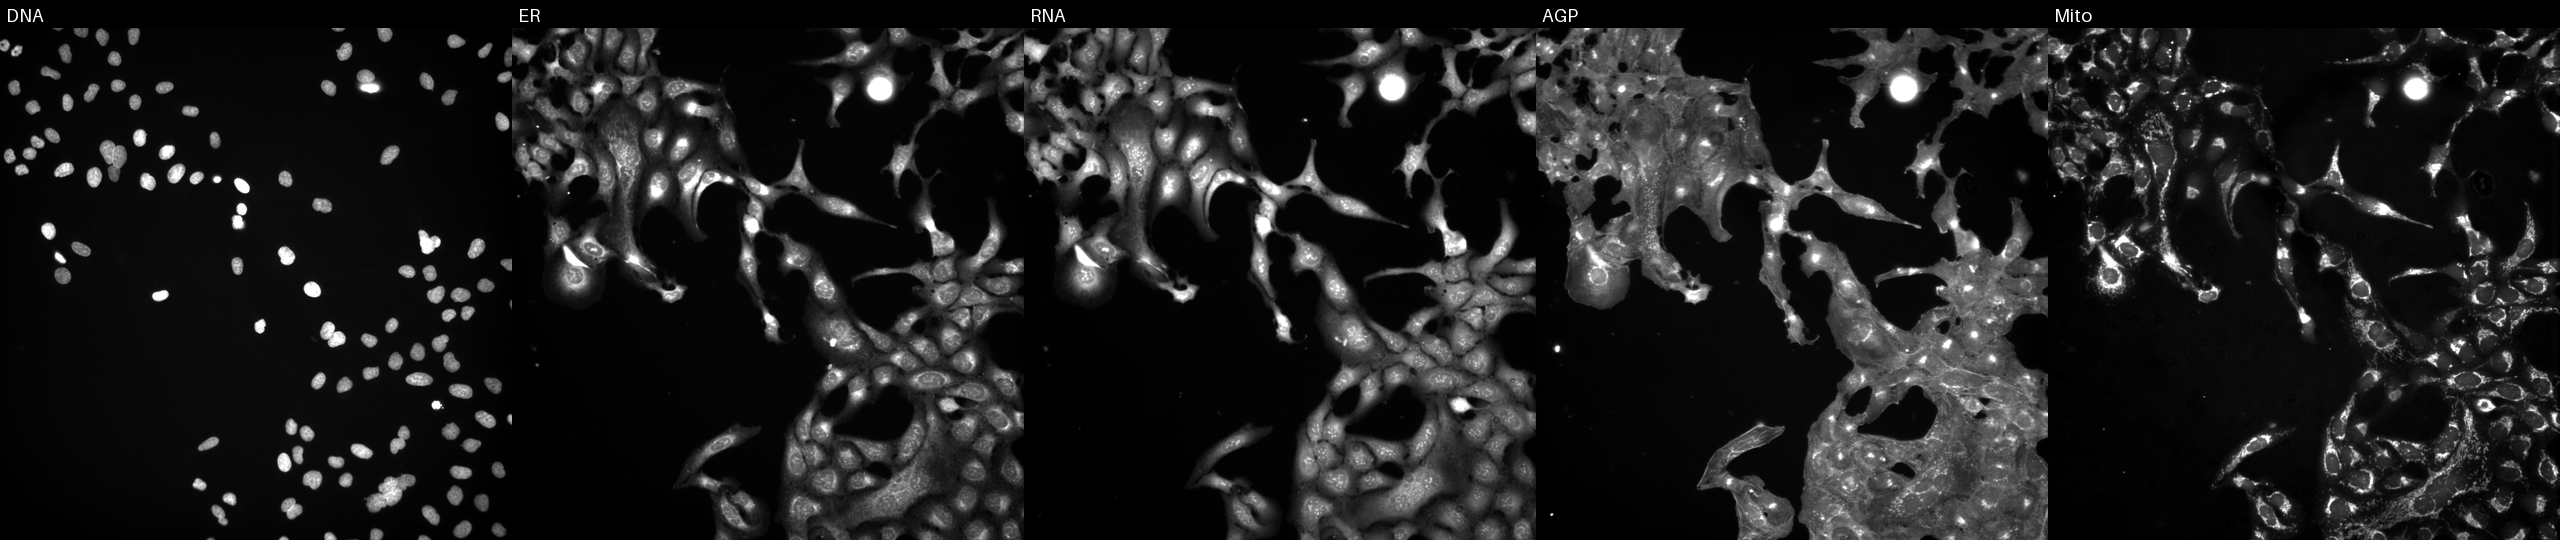
From left to right: Hoechst 33342, concanavalin A, SYTO 14, phalloidin and WGA, MitoTracker. U2OS osteosarcoma cells treated with a small-molecule compound (InChIKey GDVRVPIXWXOKQO-UHFFFAOYSA-N) (JUMP id JCP2022_024824). Cell Painting assay, JUMP-CP dataset. Source 3, plate JCPQC053, well E19.